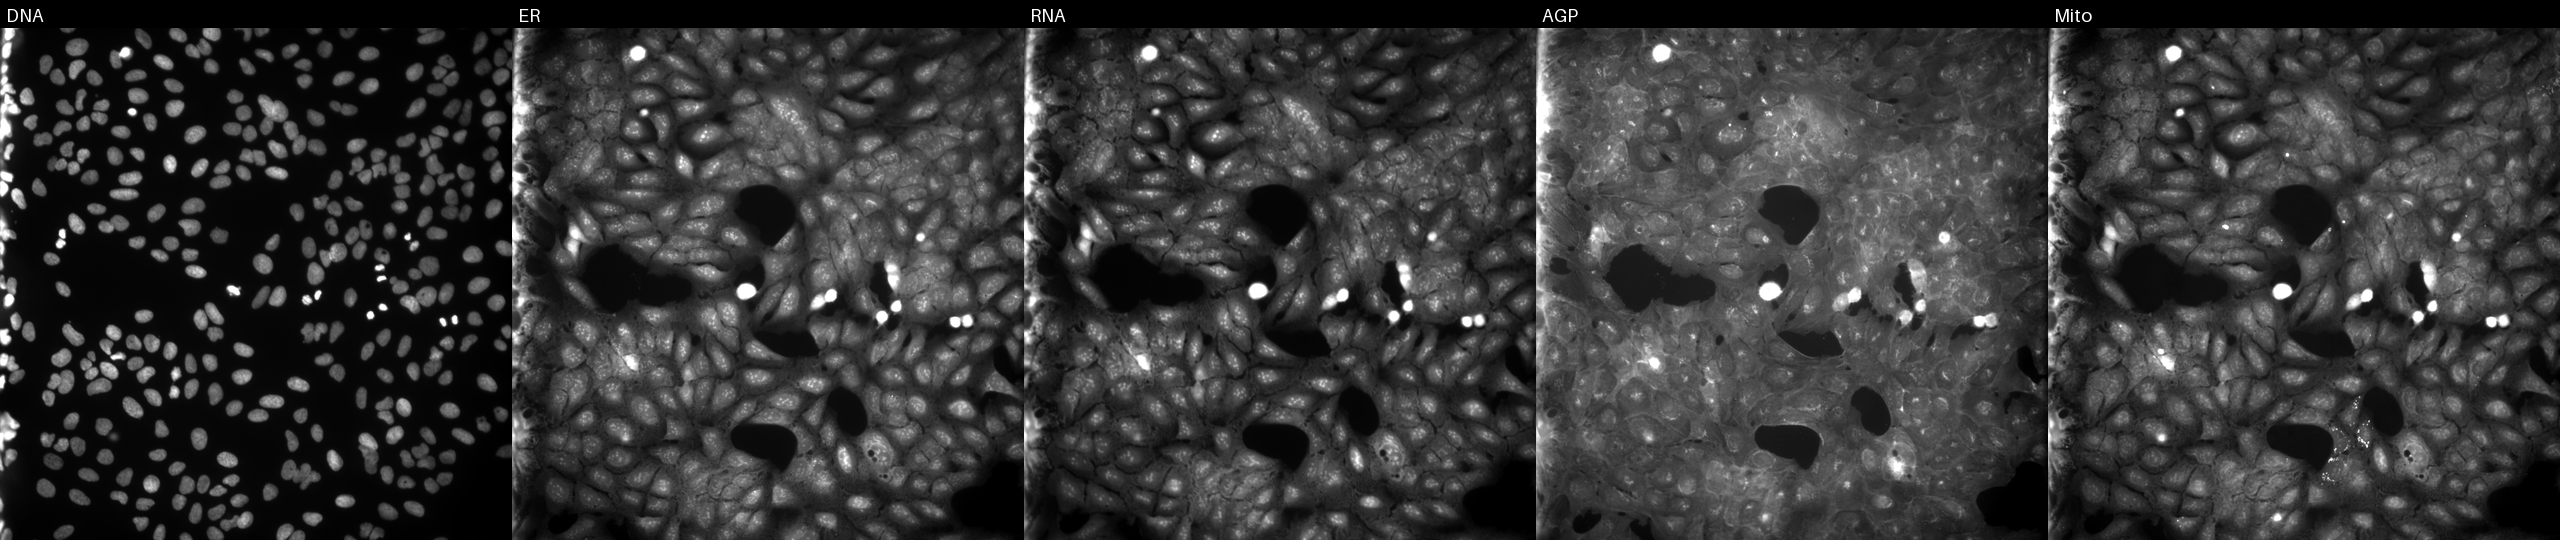
The five panels, left to right, show DNA (nuclei); ER (endoplasmic reticulum); RNA (nucleoli and cytoplasmic RNA); AGP (actin cytoskeleton, Golgi, and plasma membrane); Mito (mitochondria). U2OS osteosarcoma cells treated with a small-molecule compound (JUMP id JCP2022_042452). Cell Painting assay, JUMP-CP dataset.